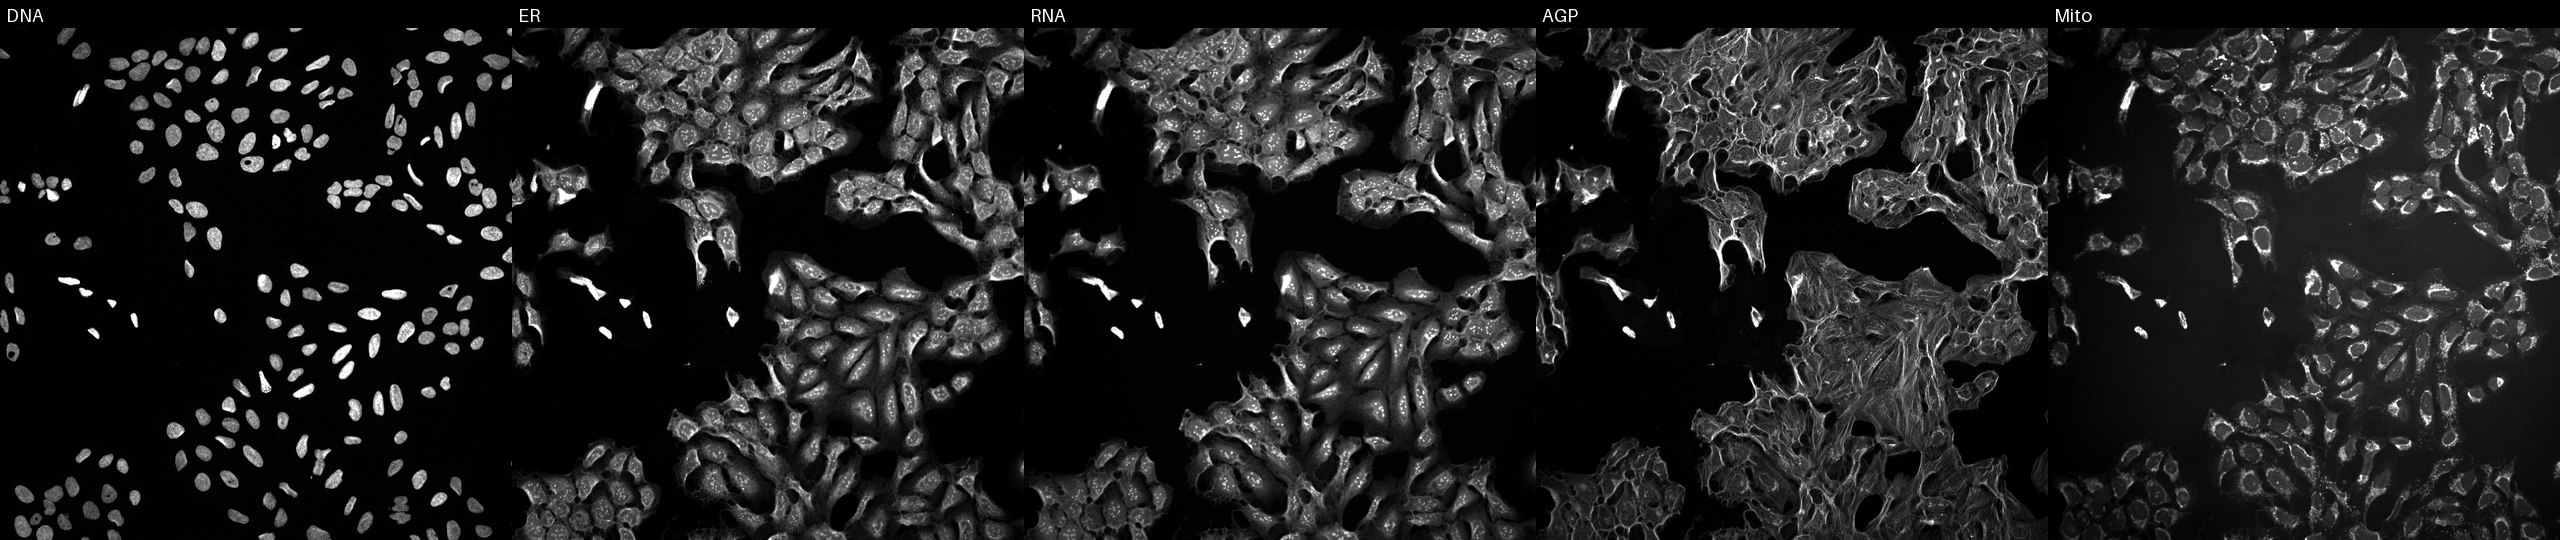
U2OS cells, Cell Painting assay, perturbed with a small-molecule compound (JUMP id JCP2022_035351). From left to right: Hoechst 33342, concanavalin A, SYTO 14, phalloidin and WGA, MitoTracker. Each panel is percentile-stretched 16-bit fluorescence. Source 10, plate Dest210726-160150, well N15.